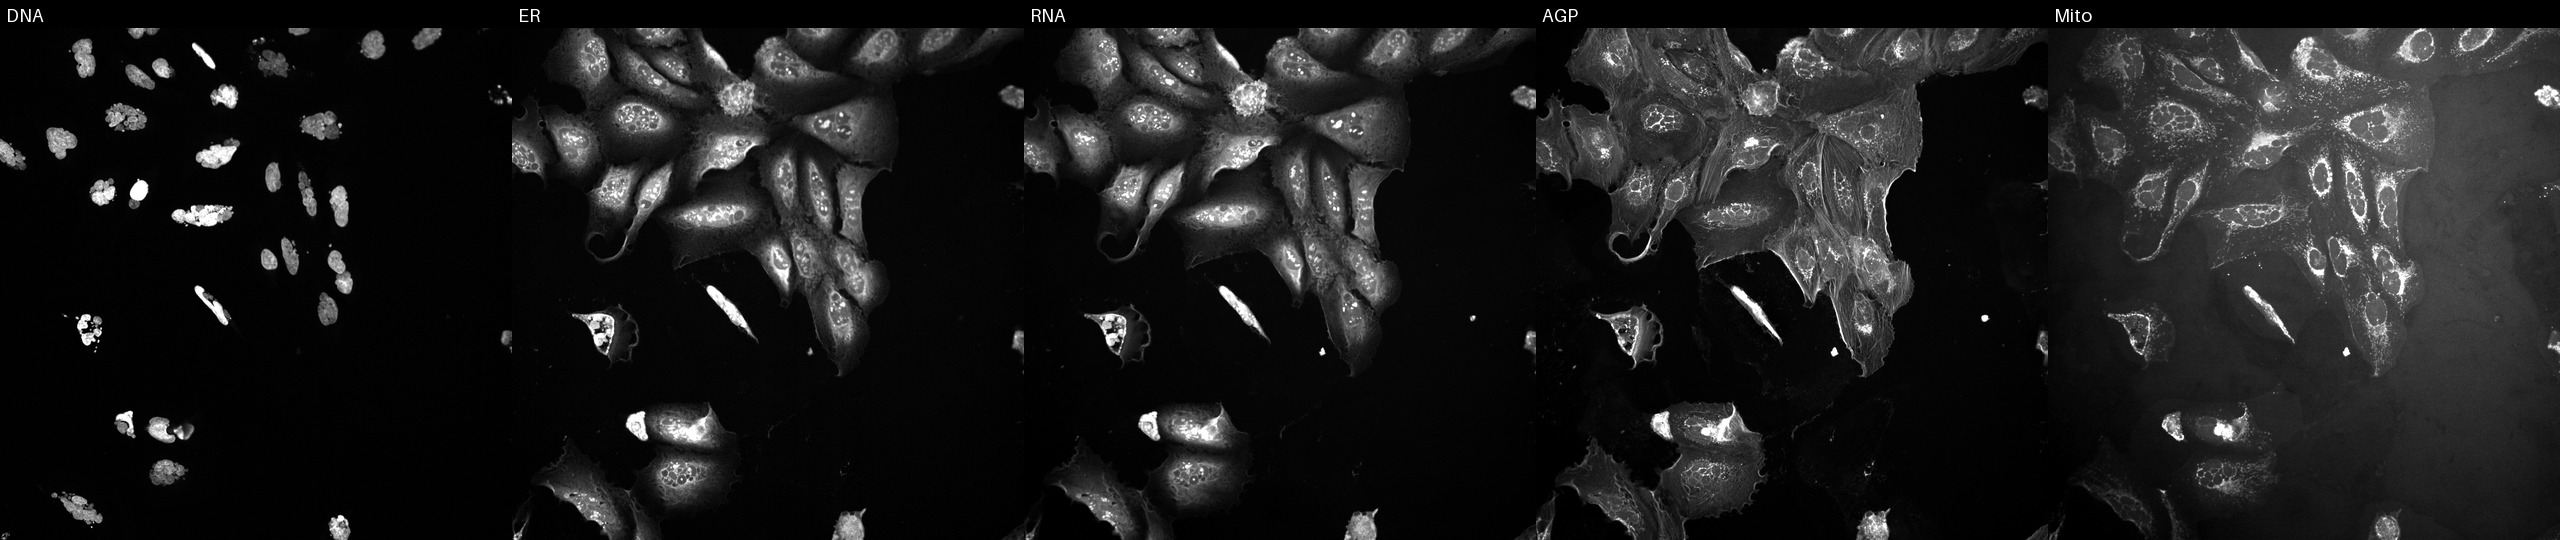
Five-channel Cell Painting image of U2OS cells treated with AMG900 (positive-control compound). Panels show, left to right, DNA, ER, RNA, AGP, and Mito.